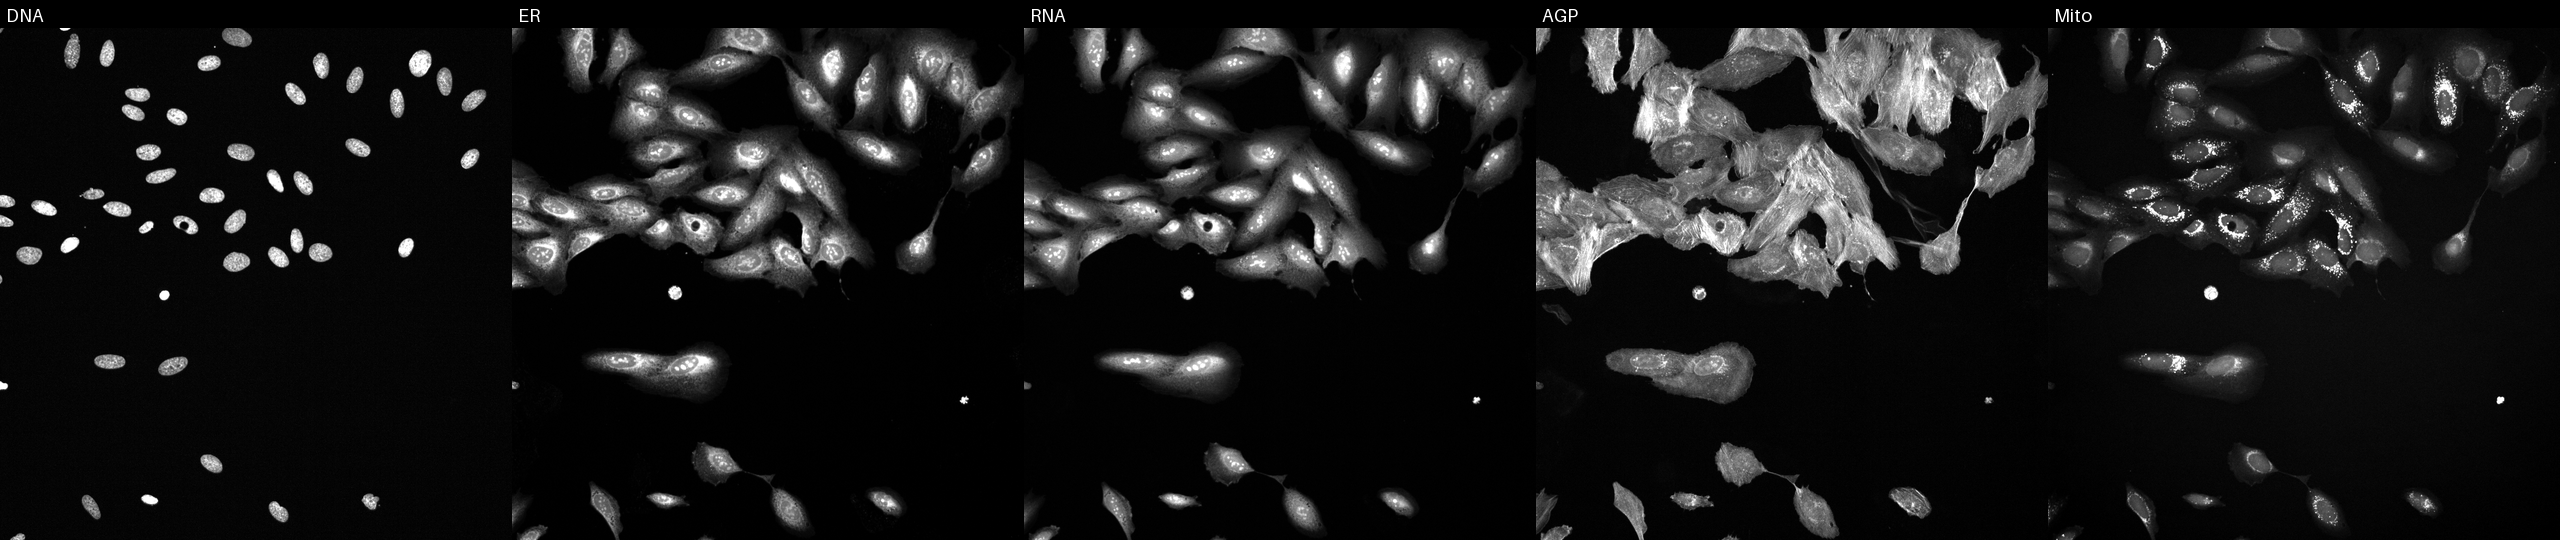
Five-channel Cell Painting image of U2OS cells exposed to a small-molecule compound (InChIKey NQQBNZBOOHHVQP-UHFFFAOYSA-N) [SMILES: N=c1[nH]nc(Sc2ncc([N+](=O)[O-])s2)s1] (JUMP id JCP2022_060734). From left to right: DNA, ER, RNA, AGP, and Mito.